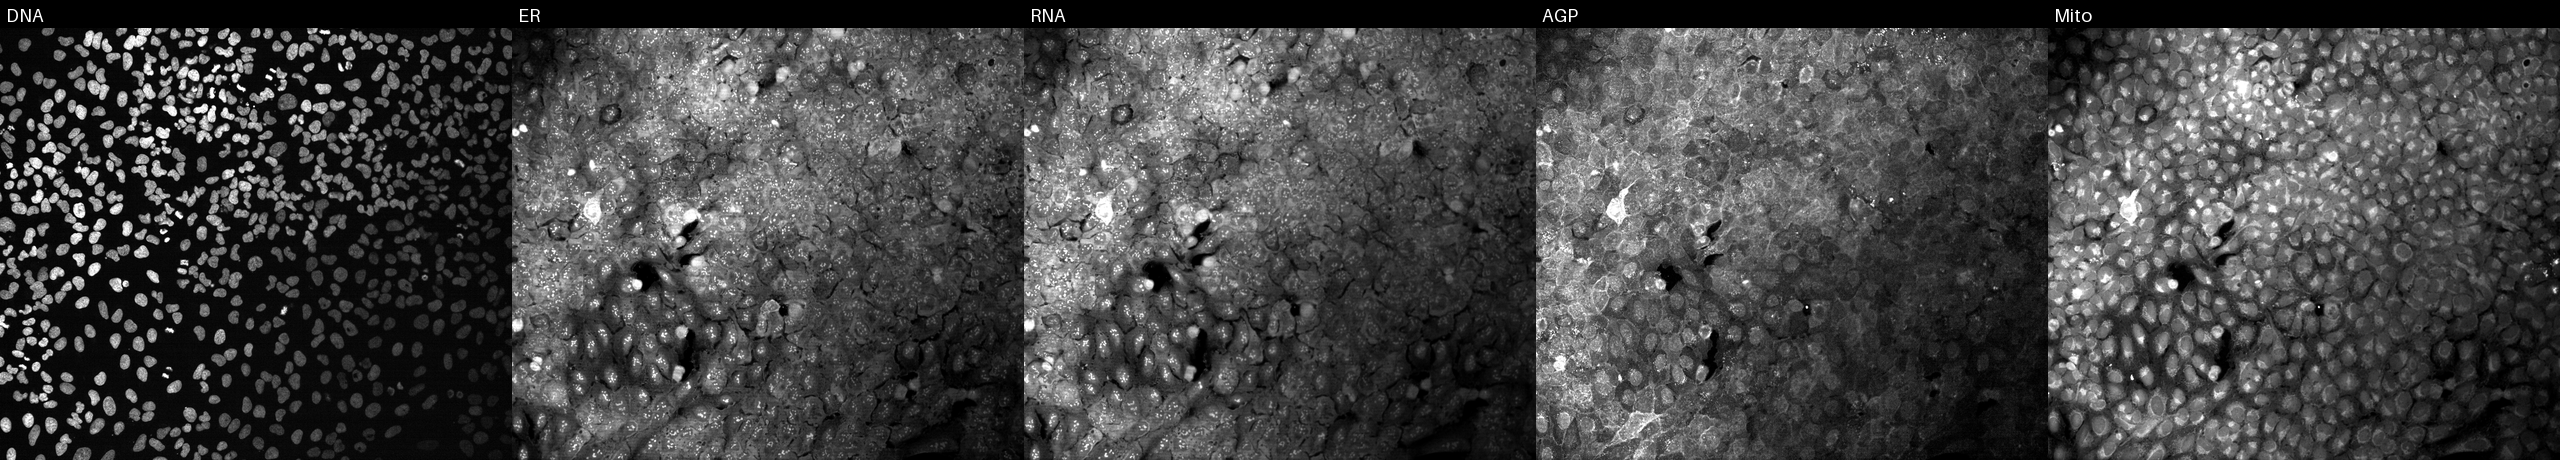
This image strip shows the five Cell Painting channels for a single field of U2OS cells CRISPR-edited to disrupt NNMT. From left to right: Hoechst 33342, concanavalin A, SYTO 14, phalloidin and WGA, MitoTracker.